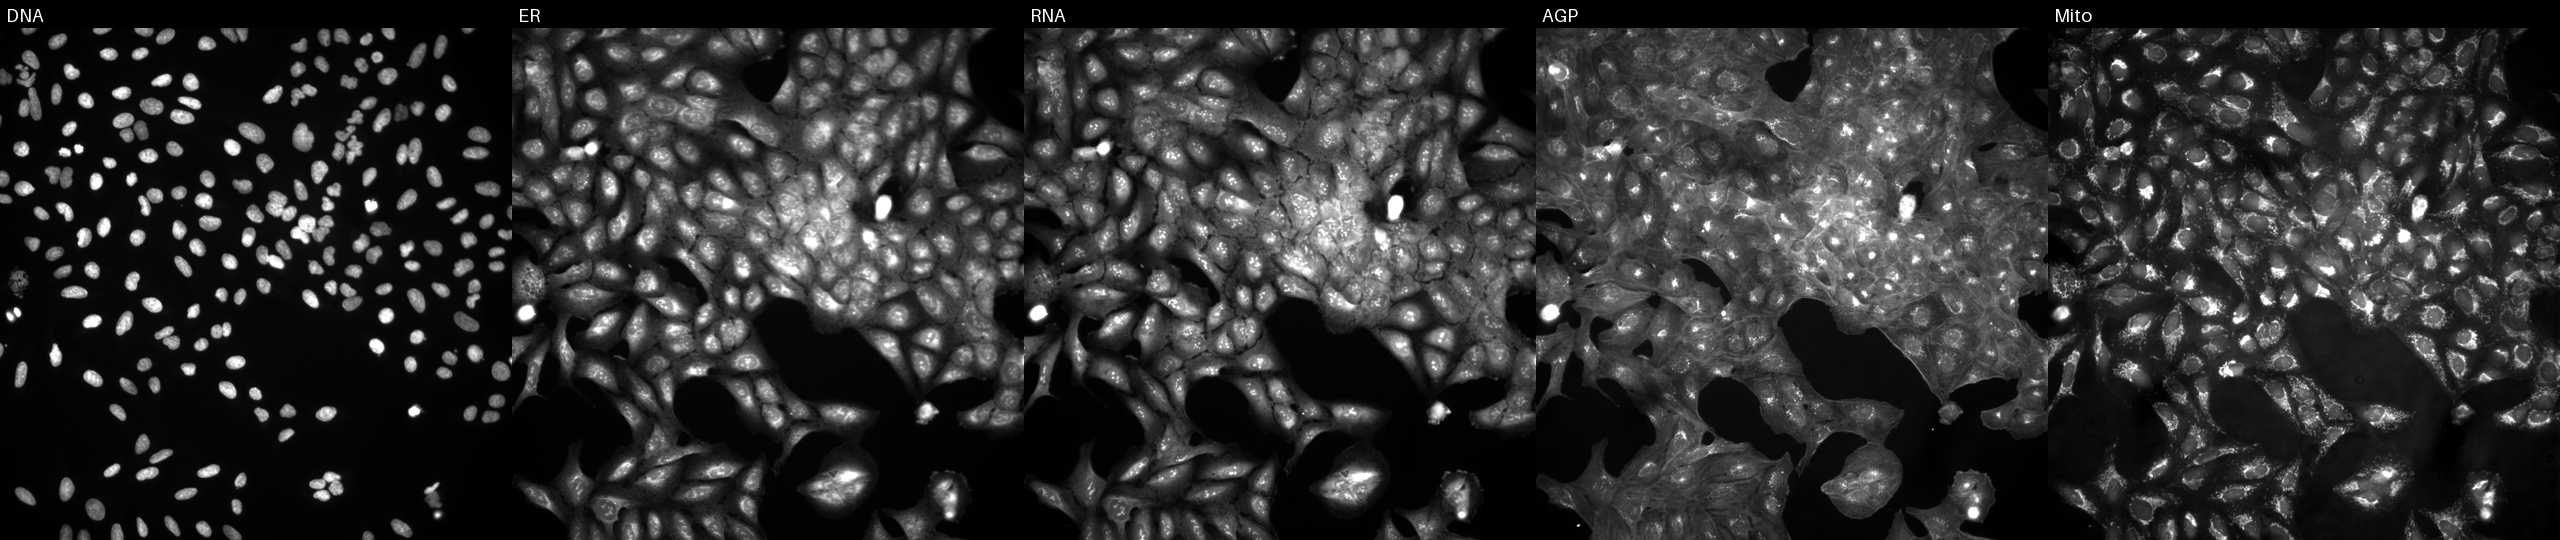
JUMP Cell Painting — ORF plate. U2OS cells in an empty control well (no perturbation) (JUMP id JCP2022_999999). Channels (left→right): DNA (nuclei); ER (endoplasmic reticulum); RNA (nucleoli and cytoplasmic RNA); AGP (actin cytoskeleton, Golgi, and plasma membrane); Mito (mitochondria).